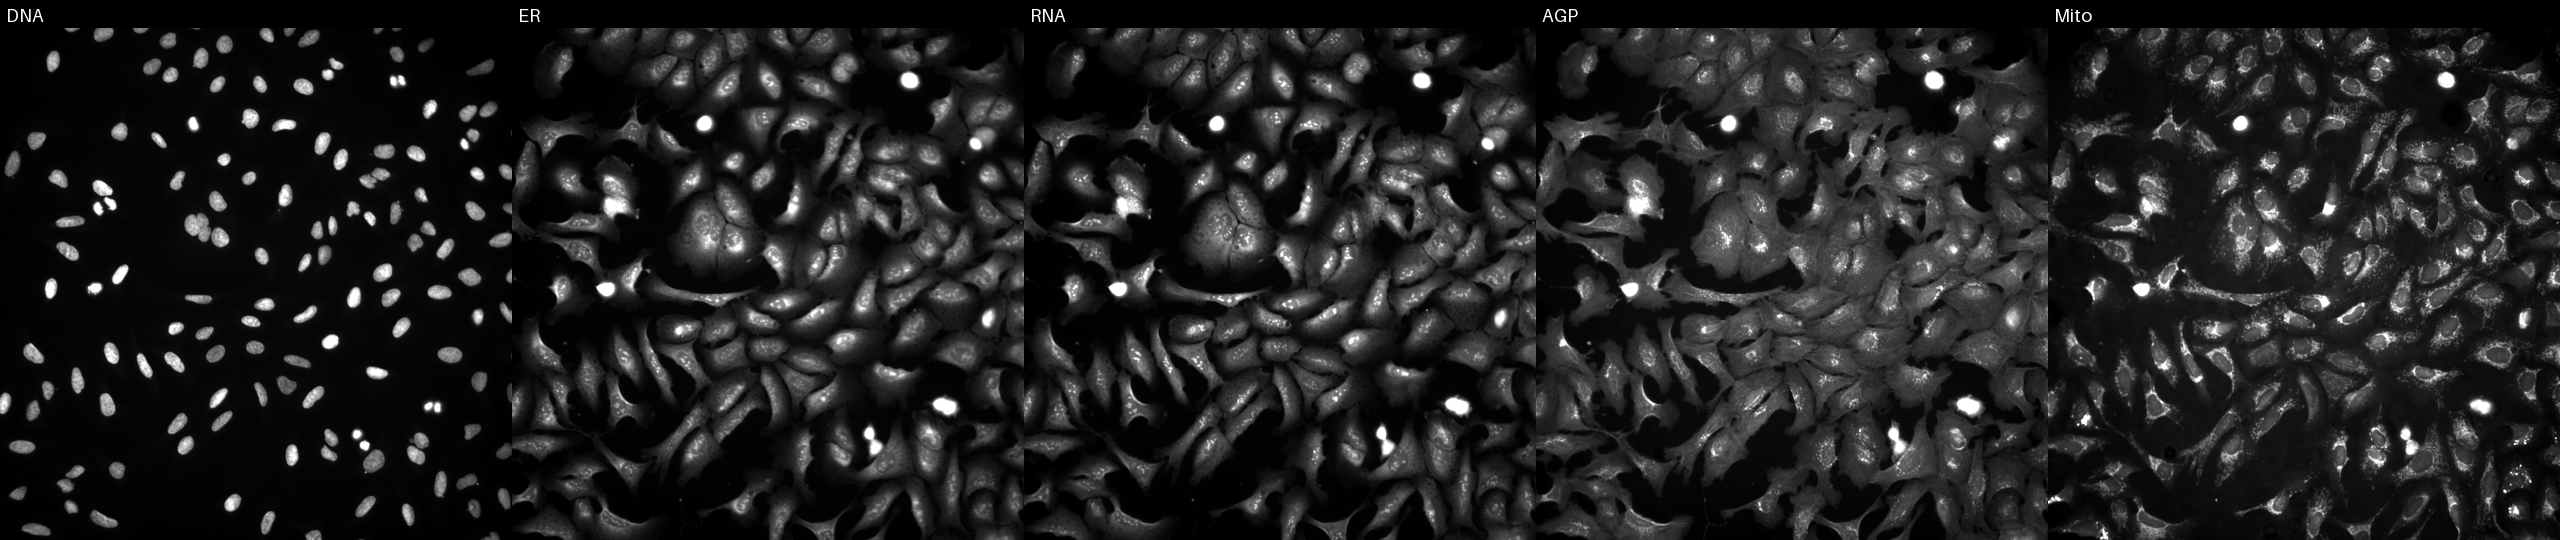
The five panels, left to right, show Hoechst 33342, concanavalin A, SYTO 14, phalloidin and WGA, MitoTracker. U2OS osteosarcoma cells overexpressing COX6B2 via ORF transduction (JUMP id JCP2022_904496). Cell Painting assay, JUMP-CP dataset. Source 4, plate BR00124787, well I24.